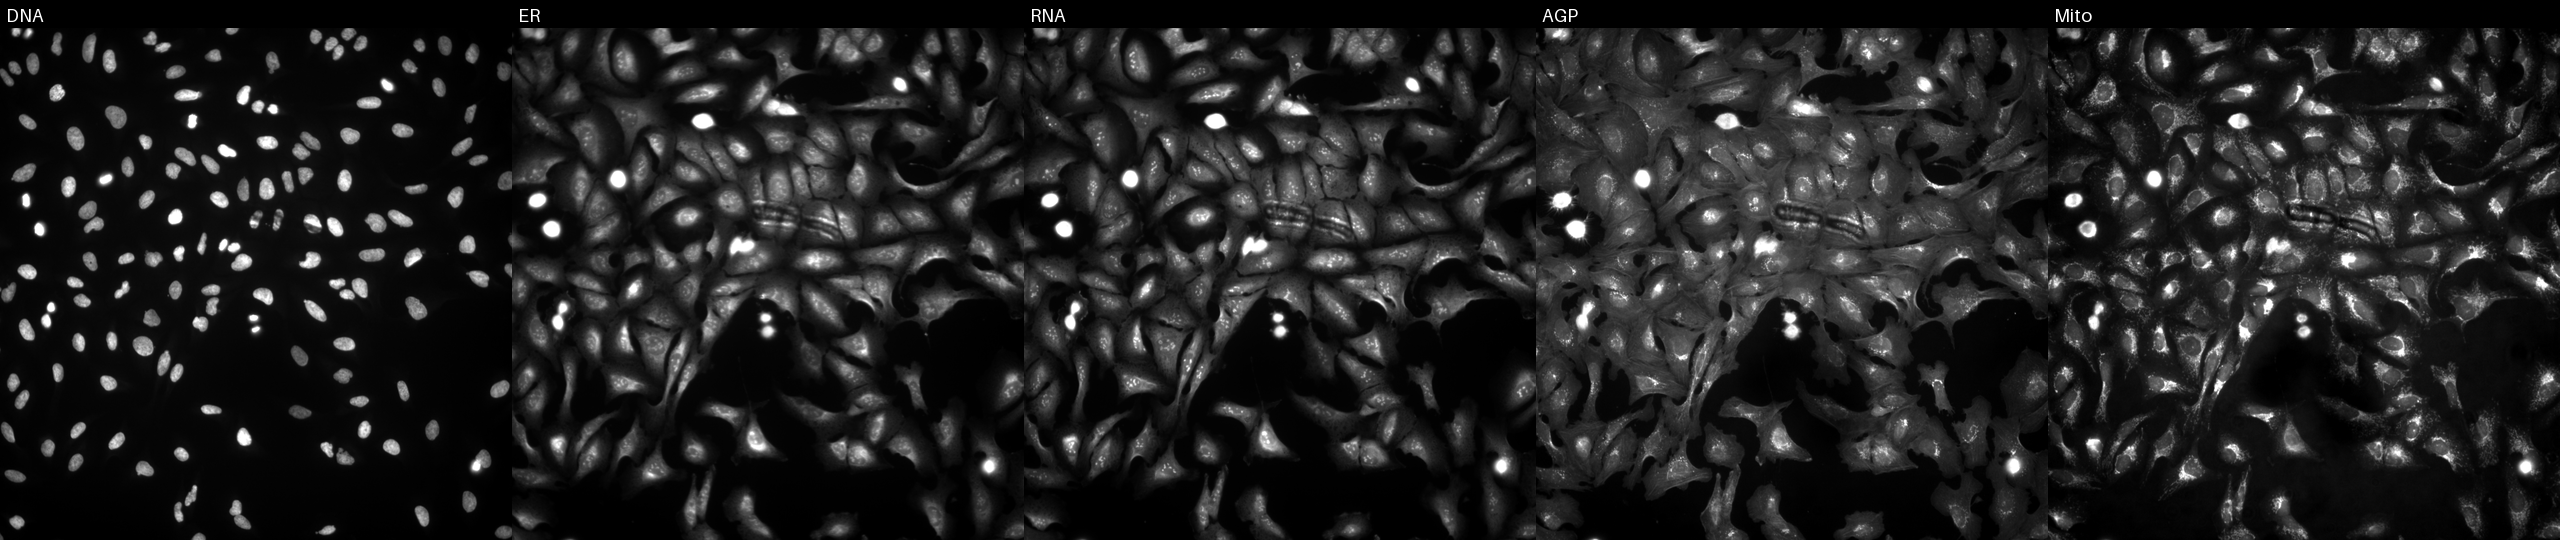
High-content fluorescence microscopy (Cell Painting). Cell line: U2OS. Perturbation: transduced with an ORF construct for THAP11 (JUMP id JCP2022_911506). From left to right: DNA, ER, RNA, AGP, and Mito. Source 4, plate BR00124790, well J01.